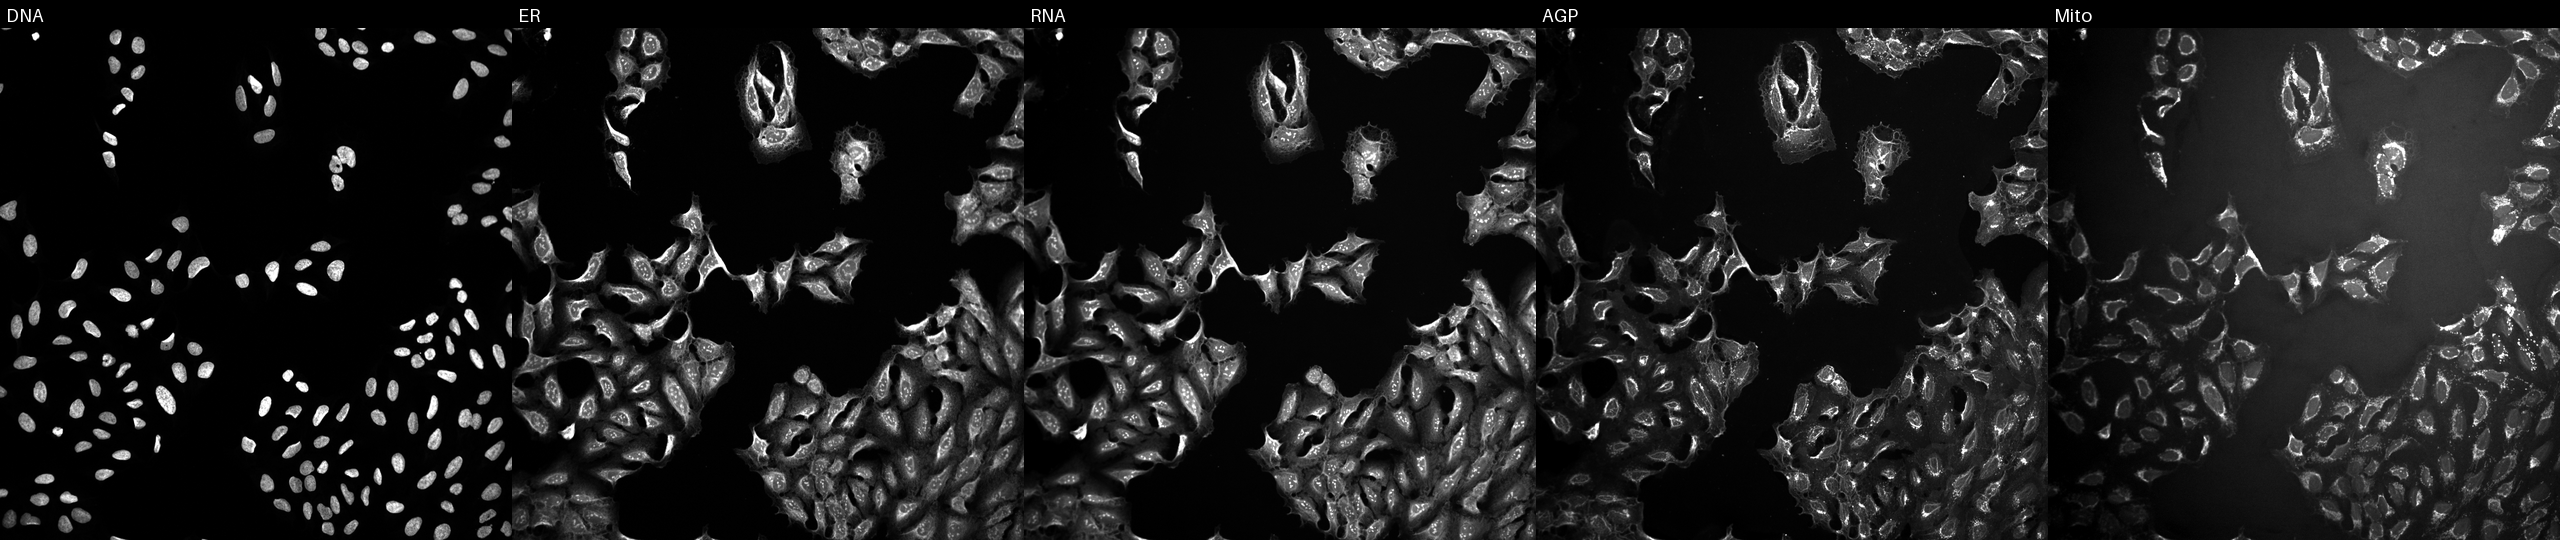
U2OS cells, Cell Painting assay, perturbed with a small-molecule compound. From left to right: DNA, ER, RNA, AGP, and Mito. Each panel is percentile-stretched 16-bit fluorescence.